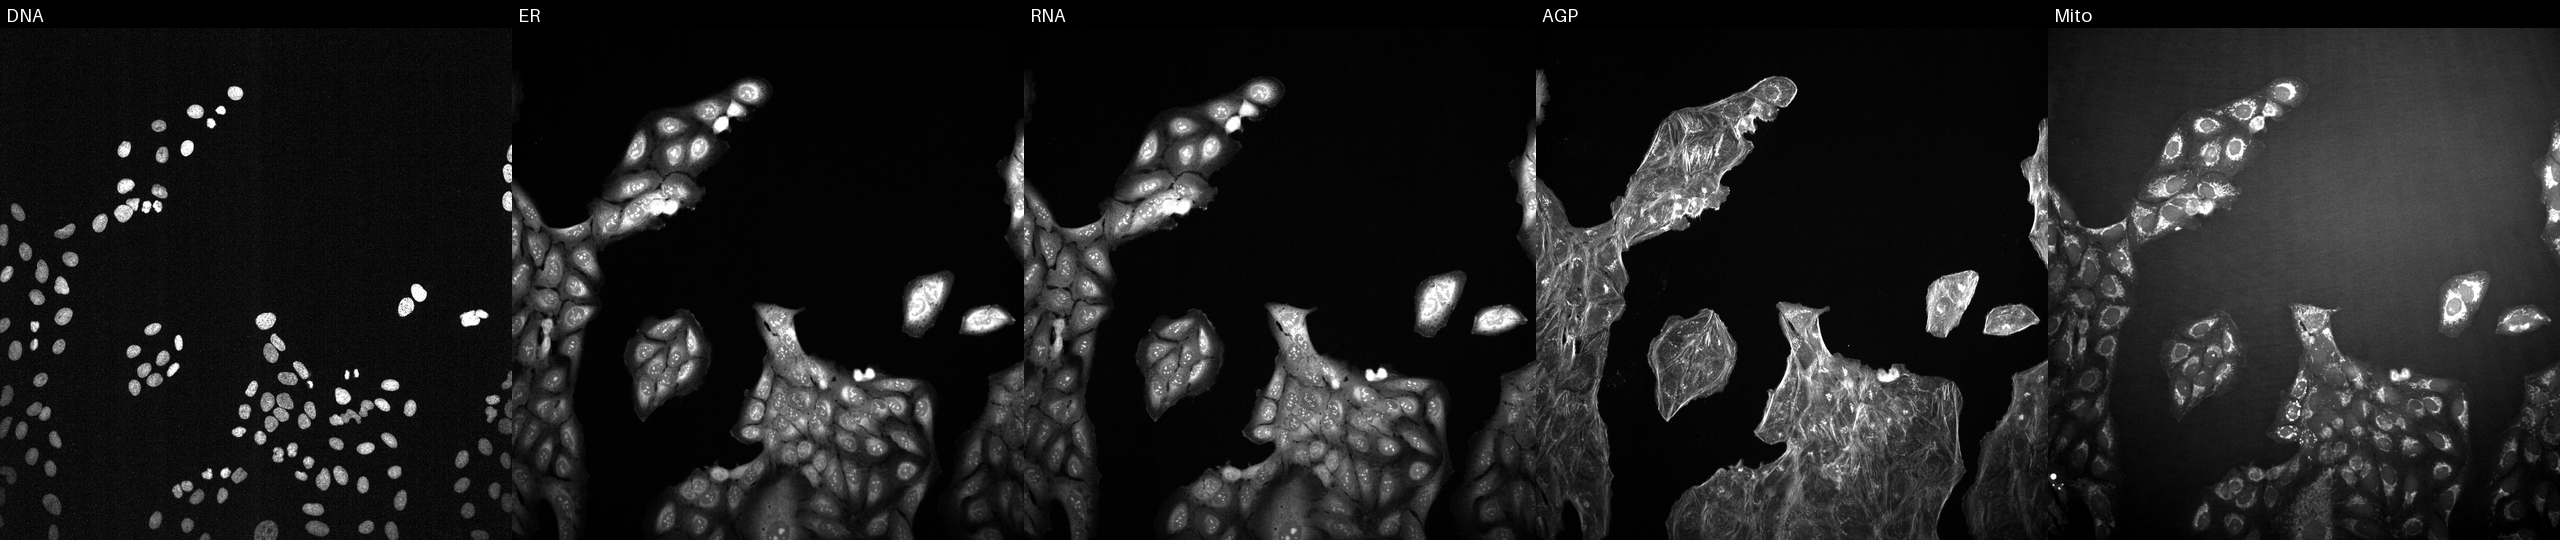
Five-channel Cell Painting image of U2OS cells treated with a small-molecule compound (InChIKey FERIUCNNQQJTOY-UHFFFAOYSA-N) (JUMP id JCP2022_020163). Channels (left→right): DNA, ER, RNA, AGP, and Mito. Source 2, plate 1053599503, well A16.